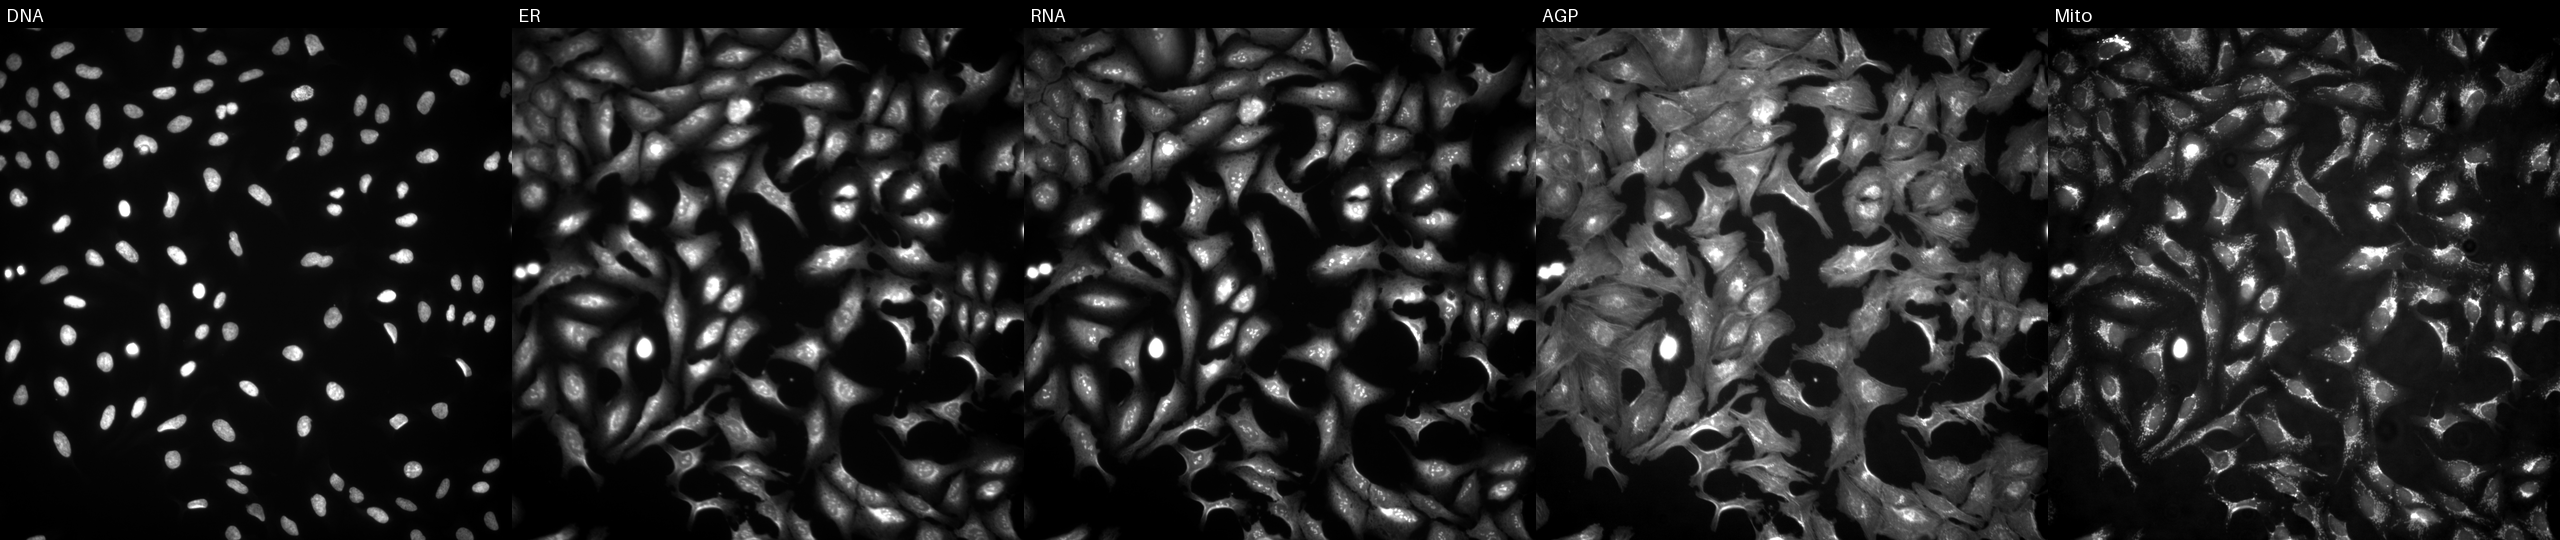
Five-channel Cell Painting image of U2OS cells overexpressing OTOGL via ORF transduction (JUMP id JCP2022_912579). Panels show, left to right, DNA (nuclei); ER (endoplasmic reticulum); RNA (nucleoli and cytoplasmic RNA); AGP (actin cytoskeleton, Golgi, and plasma membrane); Mito (mitochondria).